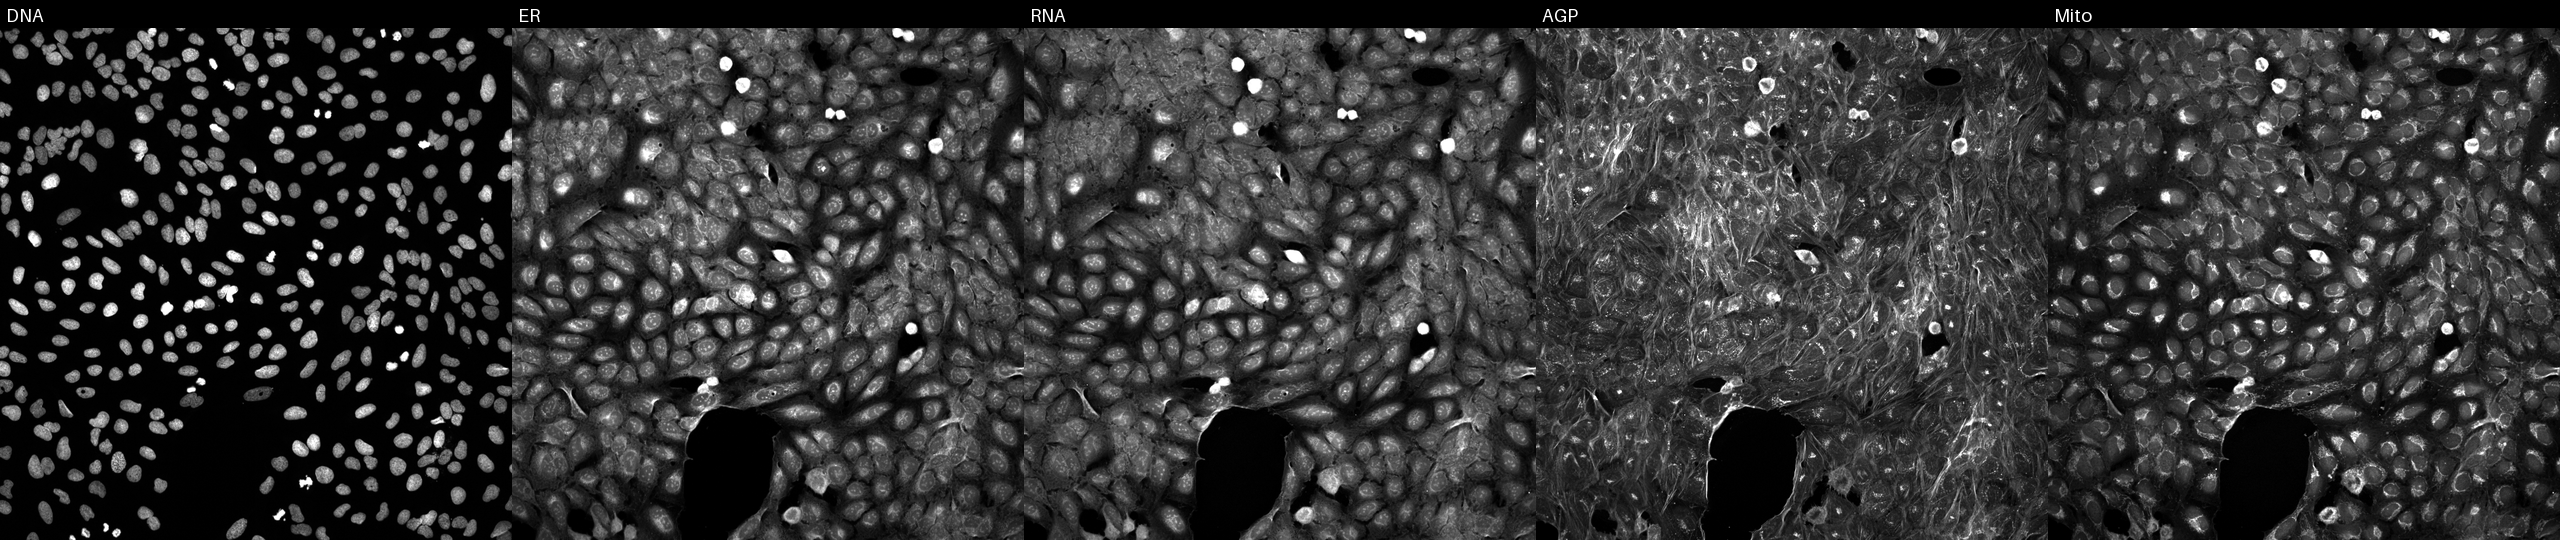
The five panels, left to right, show DNA, ER, RNA, AGP, and Mito. U2OS osteosarcoma cells perturbed with a small-molecule compound (InChIKey CEUORZQYGODEFX-UHFFFAOYSA-N) (JUMP id JCP2022_010654). Cell Painting assay, JUMP-CP dataset. Source 5, plate ACPJUM051, well P13.